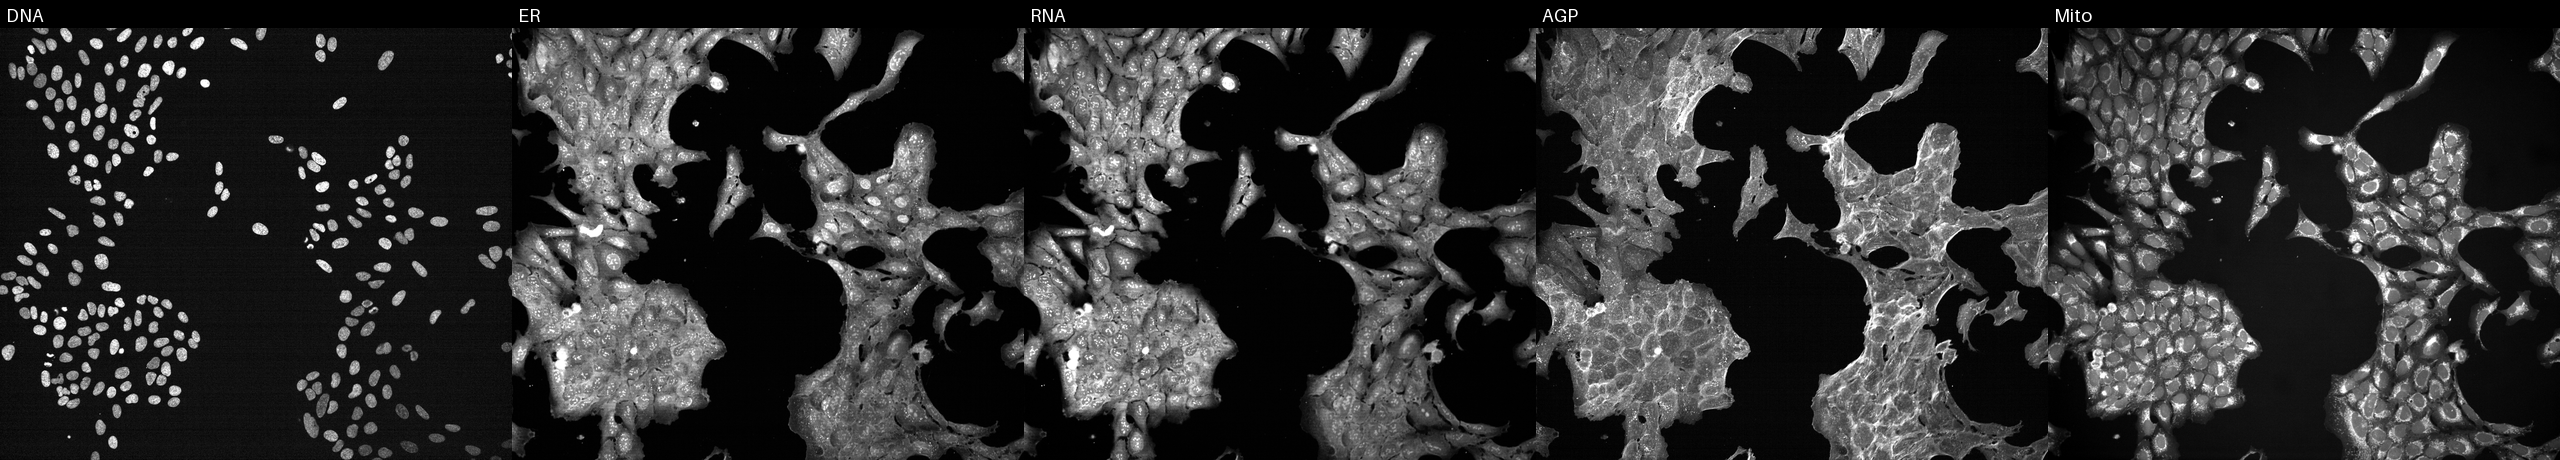
JUMP Cell Painting — TARGET2 plate. U2OS cells perturbed with a small-molecule compound [SMILES: Cc1ccc(N=c2nc(N(C)c3ccc4c(C)n(C)nc4c3)cc[nH]2)cc1S(N)(=O)=O] (JUMP id JCP2022_013455). The five panels, left to right, show DNA (nuclei); ER (endoplasmic reticulum); RNA (nucleoli and cytoplasmic RNA); AGP (actin cytoskeleton, Golgi, and plasma membrane); Mito (mitochondria). Source 7, plate CP3-SC1-25, well I17.